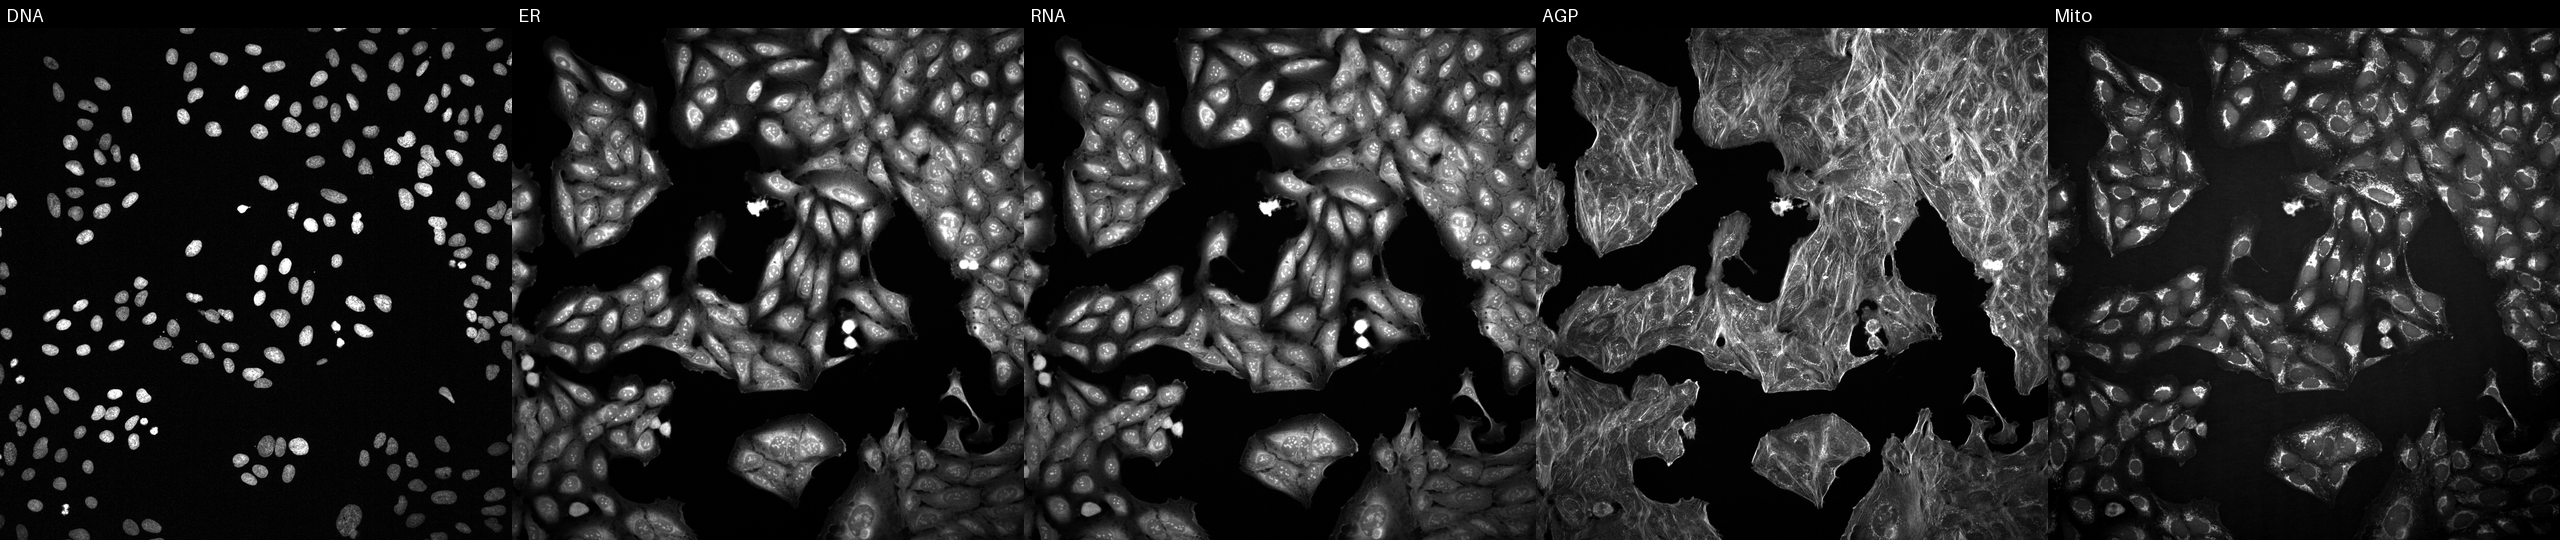
U2OS cells, Cell Painting assay, perturbed with a small-molecule compound. From left to right: DNA (nuclei); ER (endoplasmic reticulum); RNA (nucleoli and cytoplasmic RNA); AGP (actin cytoskeleton, Golgi, and plasma membrane); Mito (mitochondria). Each panel is percentile-stretched 16-bit fluorescence. Source 2, plate 1053601756, well K17.